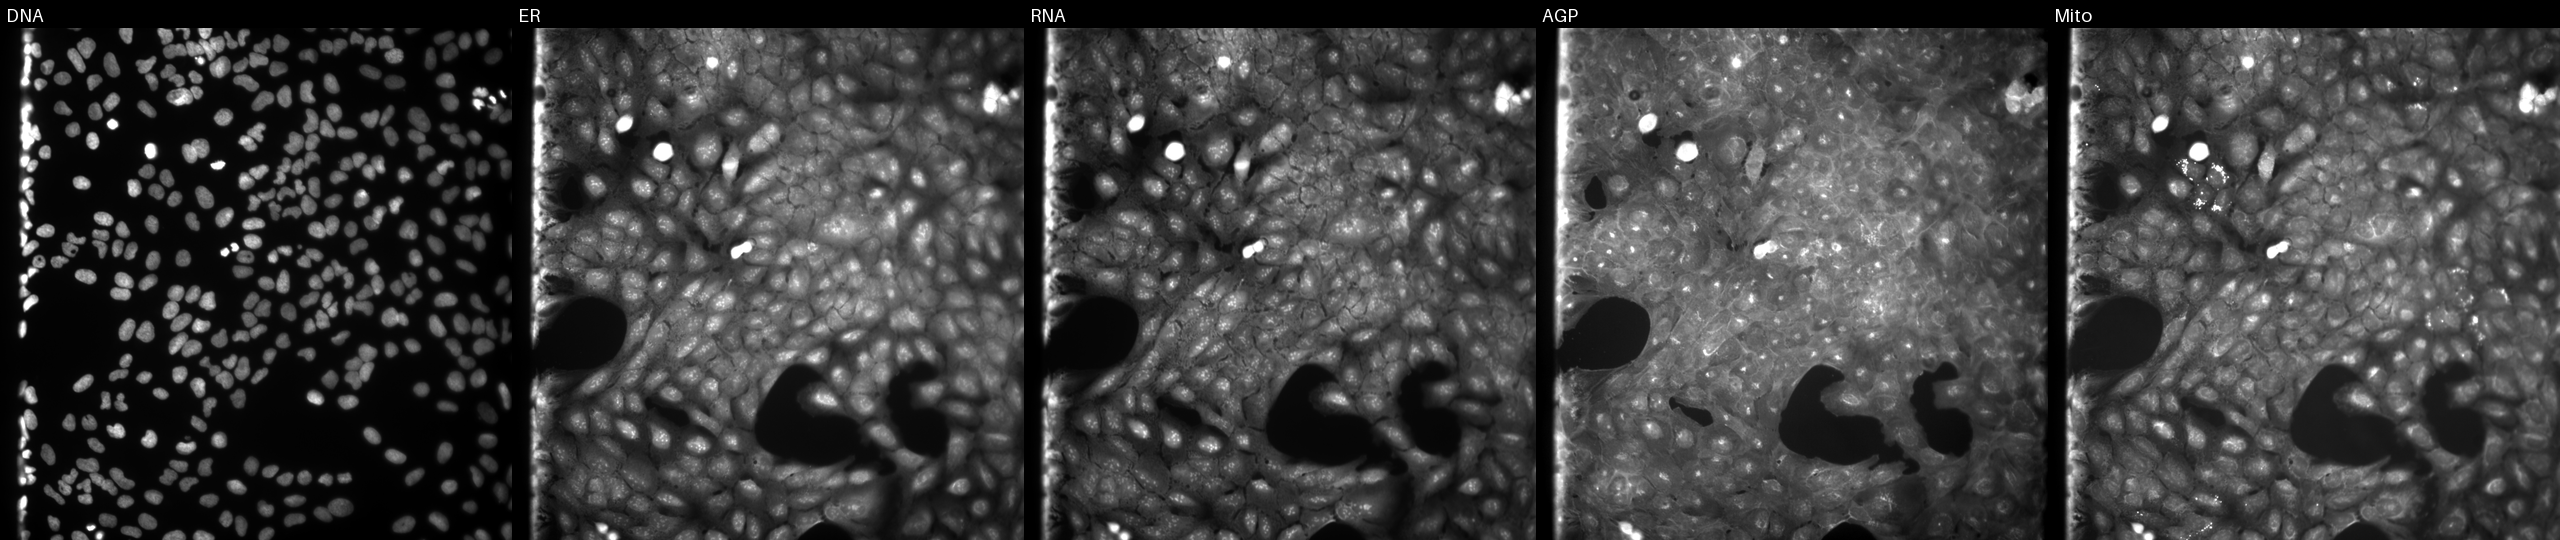
High-content fluorescence microscopy (Cell Painting). Cell line: U2OS. Perturbation: treated with a small-molecule compound. From left to right: DNA (nuclei); ER (endoplasmic reticulum); RNA (nucleoli and cytoplasmic RNA); AGP (actin cytoskeleton, Golgi, and plasma membrane); Mito (mitochondria).